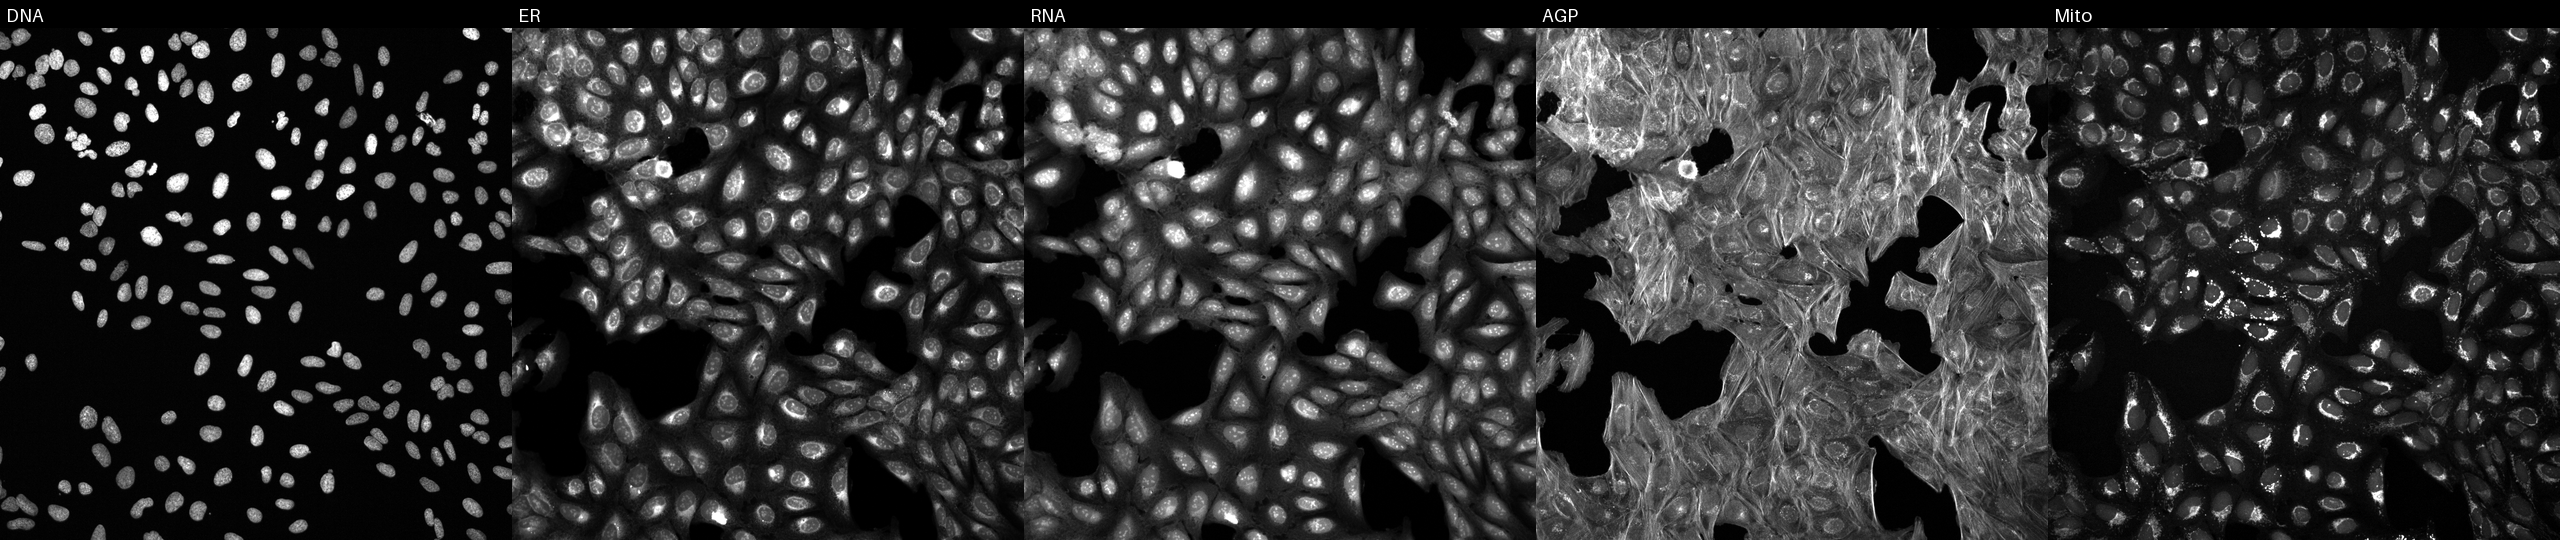
This image strip shows the five Cell Painting channels for a single field of U2OS cells treated with a small-molecule compound. Panels show, left to right, Hoechst 33342, concanavalin A, SYTO 14, phalloidin and WGA, MitoTracker. Source 6, plate 110000293083, well C11.